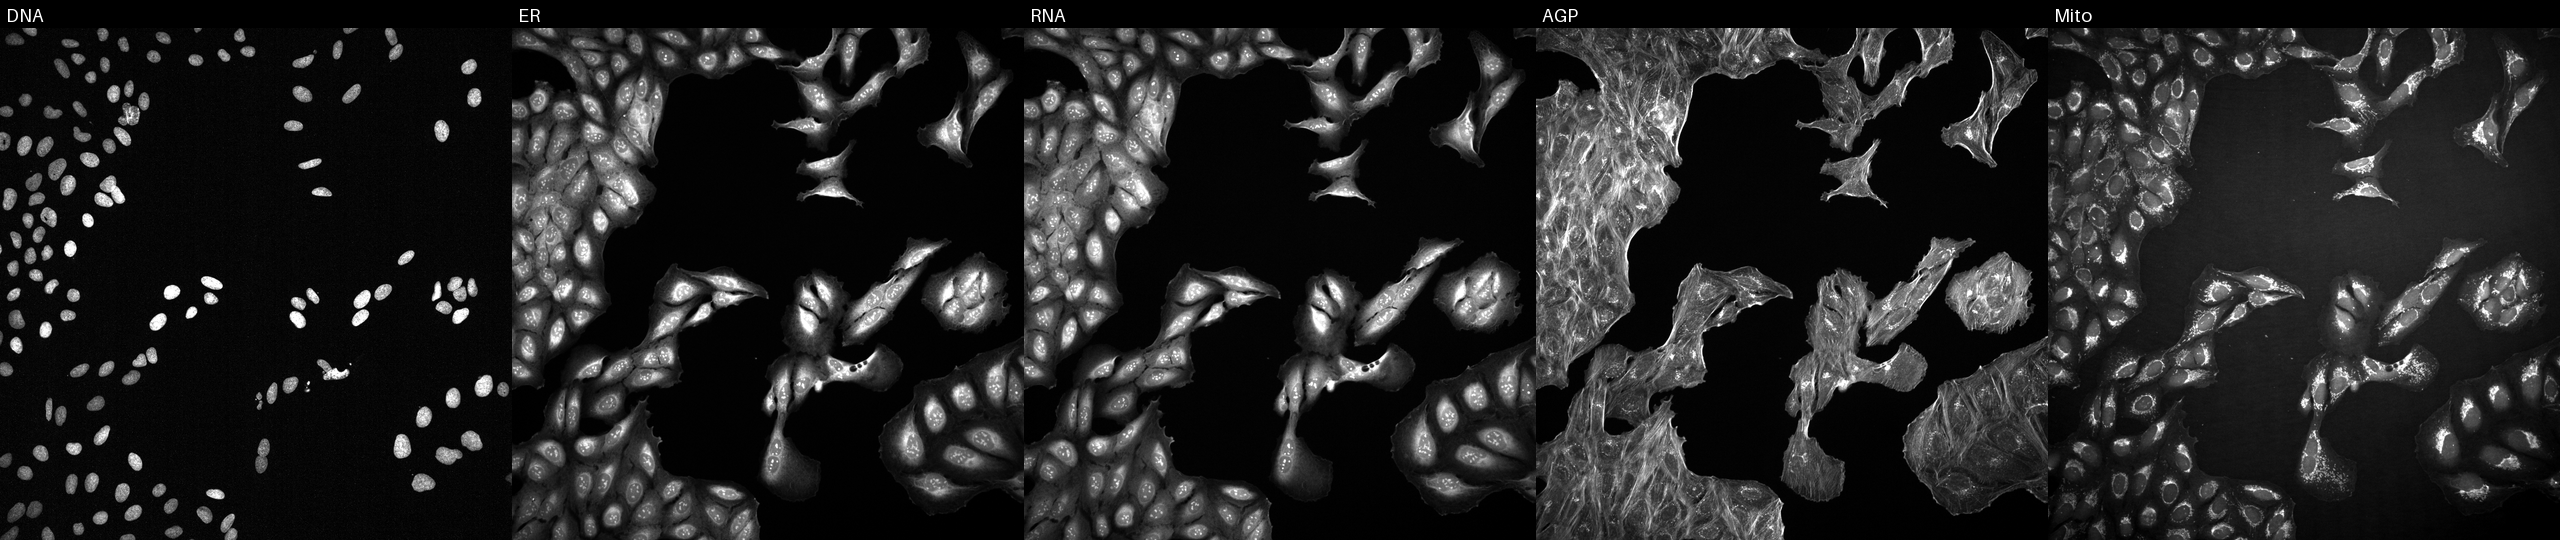
Panels show, left to right, DNA, ER, RNA, AGP, and Mito. U2OS osteosarcoma cells treated with DMSO vehicle only (negative control) (JUMP id JCP2022_033924). Cell Painting assay, JUMP-CP dataset. Source 2, plate 1053600674, well C16.